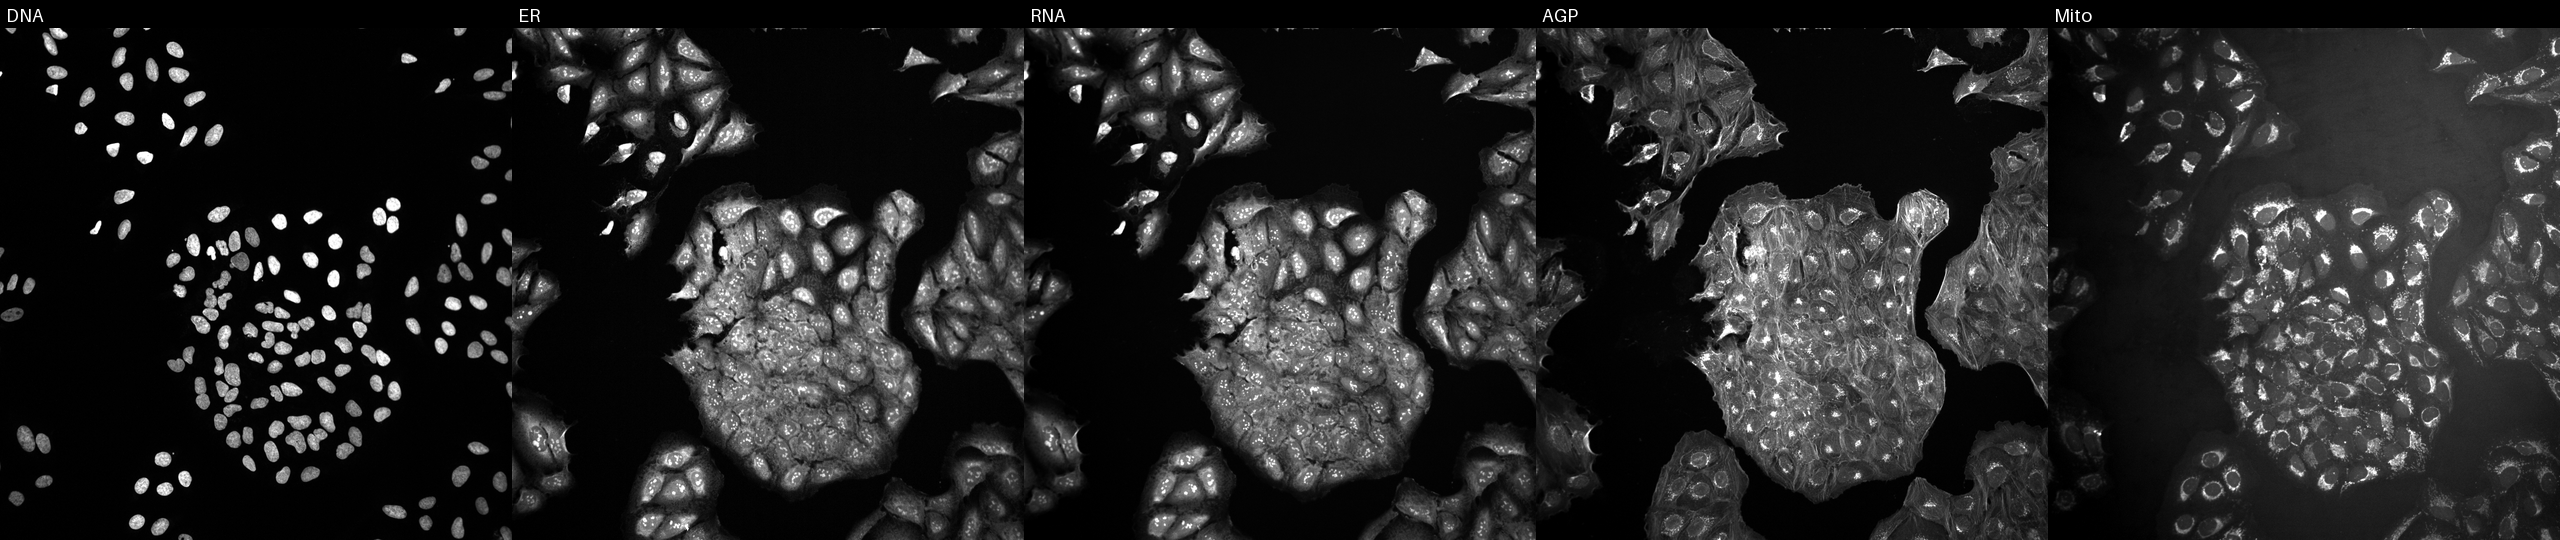
Channels (left→right): DNA (nuclei); ER (endoplasmic reticulum); RNA (nucleoli and cytoplasmic RNA); AGP (actin cytoskeleton, Golgi, and plasma membrane); Mito (mitochondria). U2OS osteosarcoma cells untreated (empty-well control). Cell Painting assay, JUMP-CP dataset.